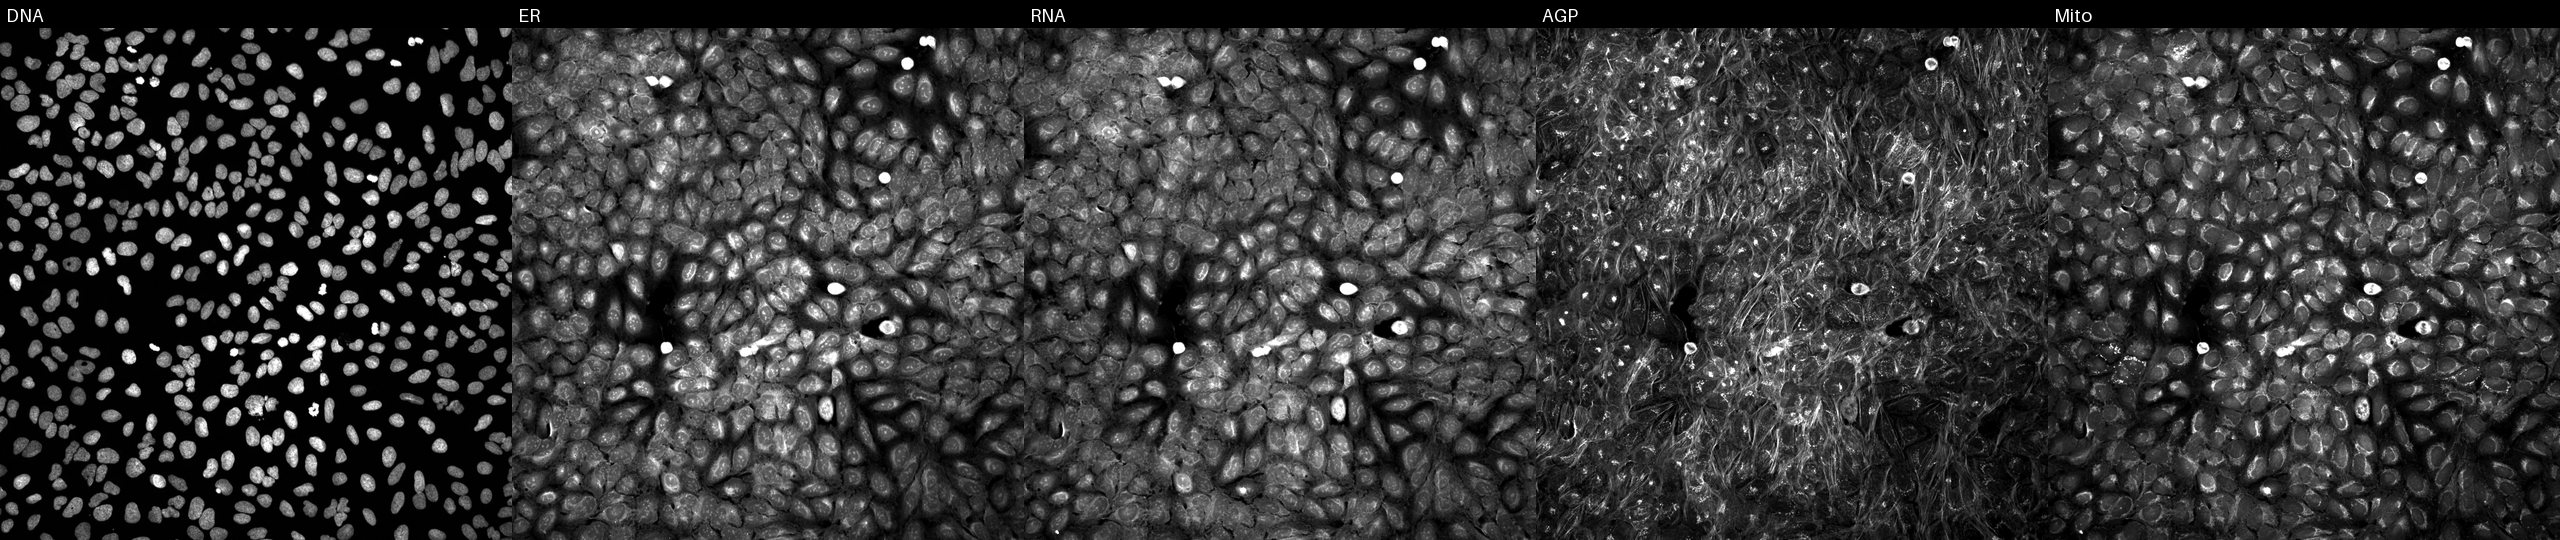
High-content fluorescence microscopy (Cell Painting). Cell line: U2OS. Perturbation: exposed to a small-molecule compound (JUMP id JCP2022_029238). From left to right: DNA (nuclei); ER (endoplasmic reticulum); RNA (nucleoli and cytoplasmic RNA); AGP (actin cytoskeleton, Golgi, and plasma membrane); Mito (mitochondria).